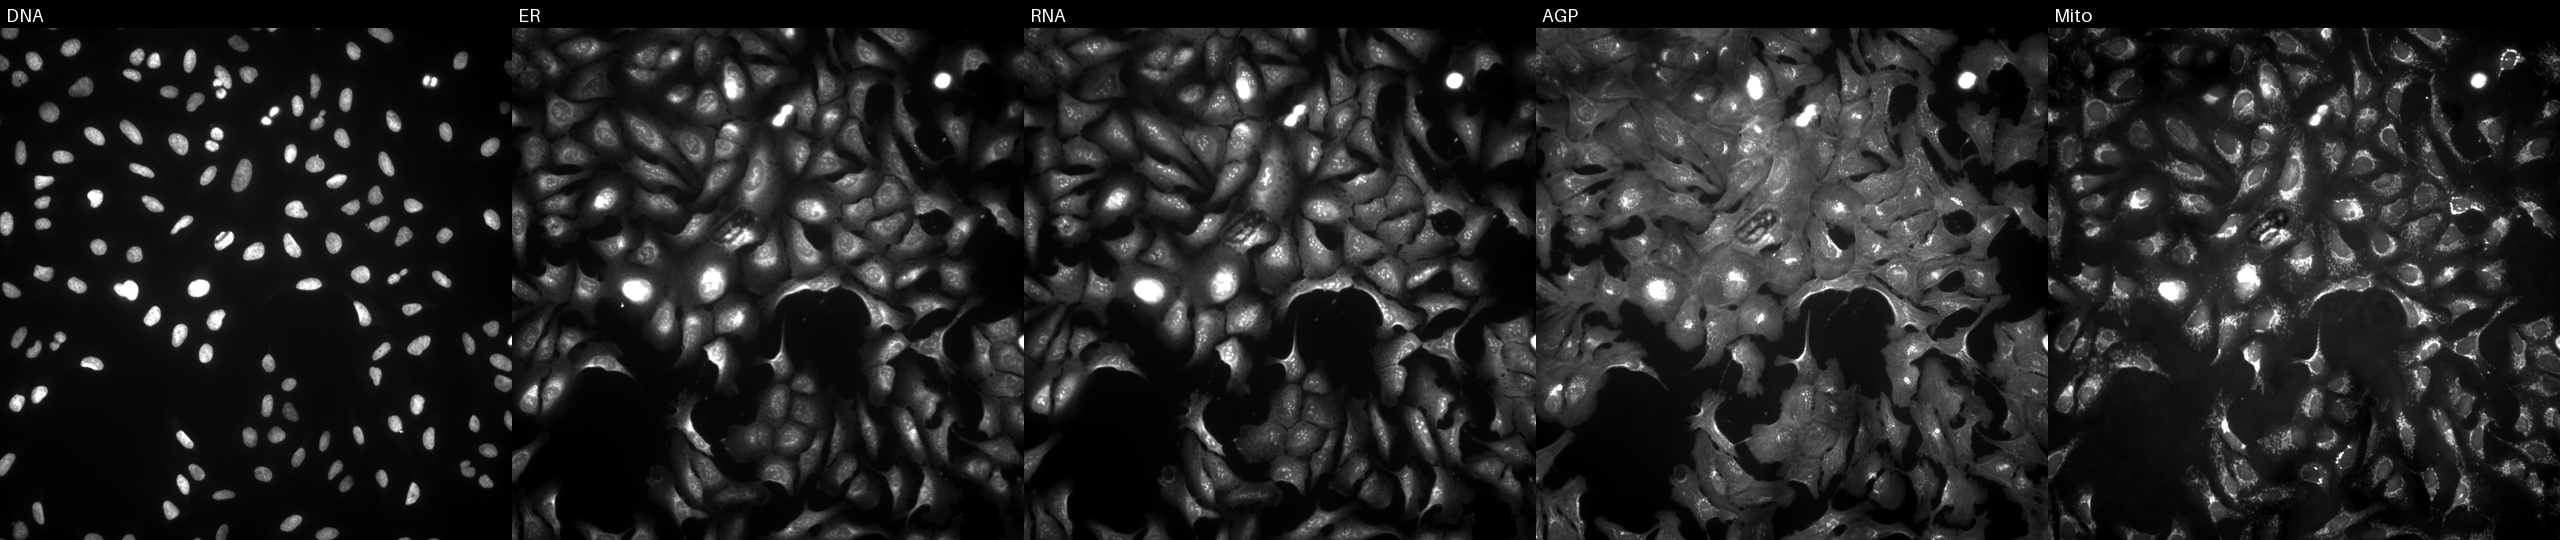
Five-channel Cell Painting image of U2OS cells transduced with an ORF construct for GALNT14. Panels show, left to right, Hoechst 33342, concanavalin A, SYTO 14, phalloidin and WGA, MitoTracker.